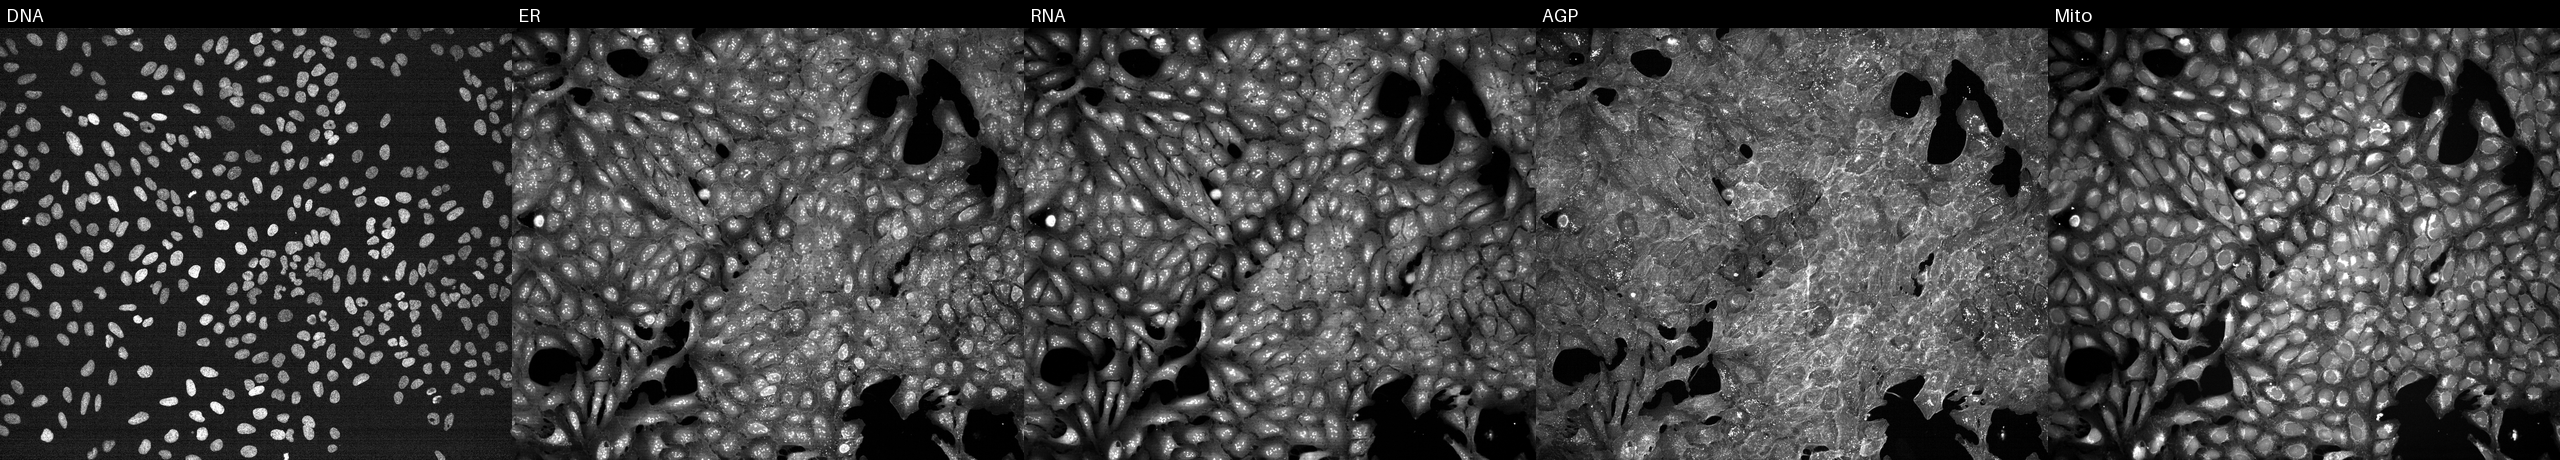
Panels show, left to right, Hoechst 33342, concanavalin A, SYTO 14, phalloidin and WGA, MitoTracker. U2OS osteosarcoma cells treated with a small-molecule compound (InChIKey TXUZVZSFRXZGTL-UHFFFAOYSA-N). Cell Painting assay, JUMP-CP dataset. Source 7, plate CP1-SC1-25, well C15.